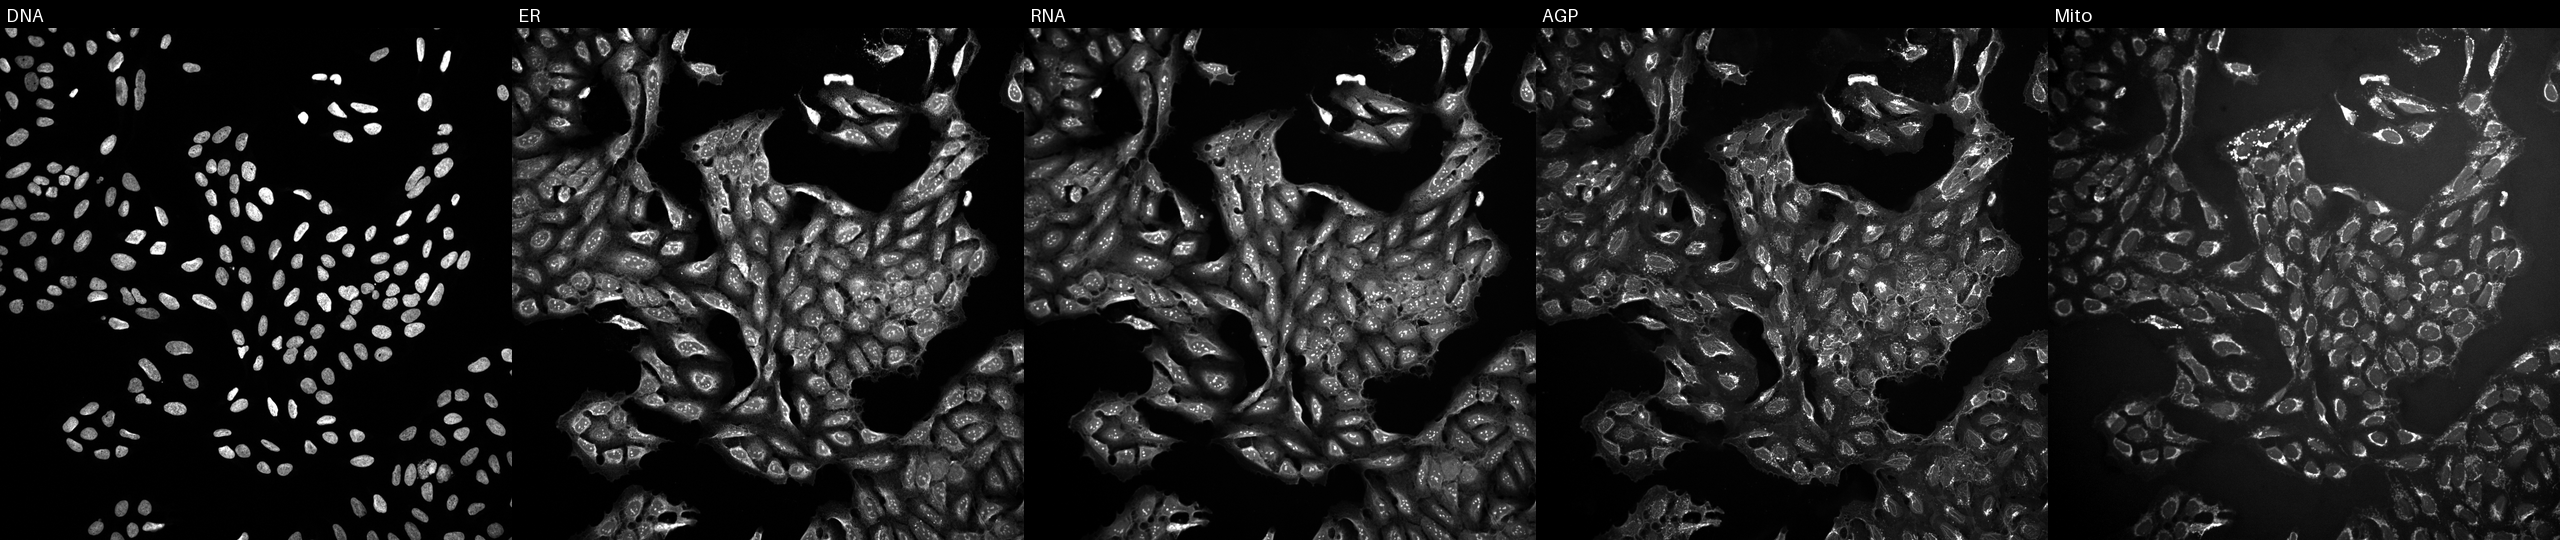
Five-channel Cell Painting image of U2OS cells perturbed with a small-molecule compound (InChIKey PHOGQKDIVUJGMJ-UHFFFAOYSA-N). The five panels, left to right, show DNA (nuclei); ER (endoplasmic reticulum); RNA (nucleoli and cytoplasmic RNA); AGP (actin cytoskeleton, Golgi, and plasma membrane); Mito (mitochondria).